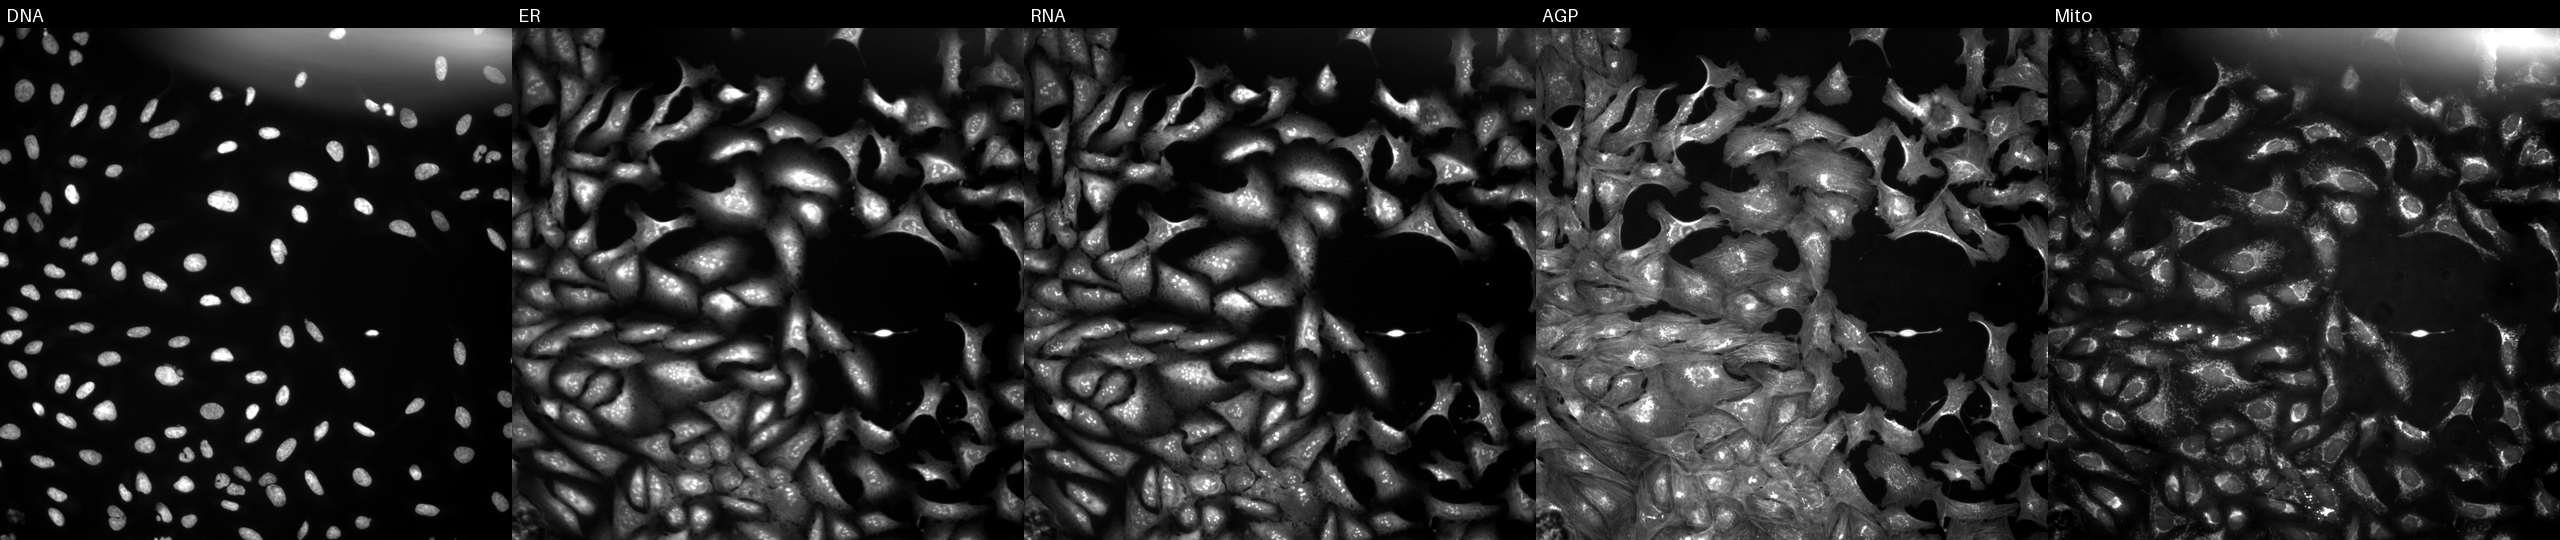
Five-channel Cell Painting image of U2OS cells transduced with an ORF construct for VKORC1L1. The five panels, left to right, show DNA (nuclei); ER (endoplasmic reticulum); RNA (nucleoli and cytoplasmic RNA); AGP (actin cytoskeleton, Golgi, and plasma membrane); Mito (mitochondria).